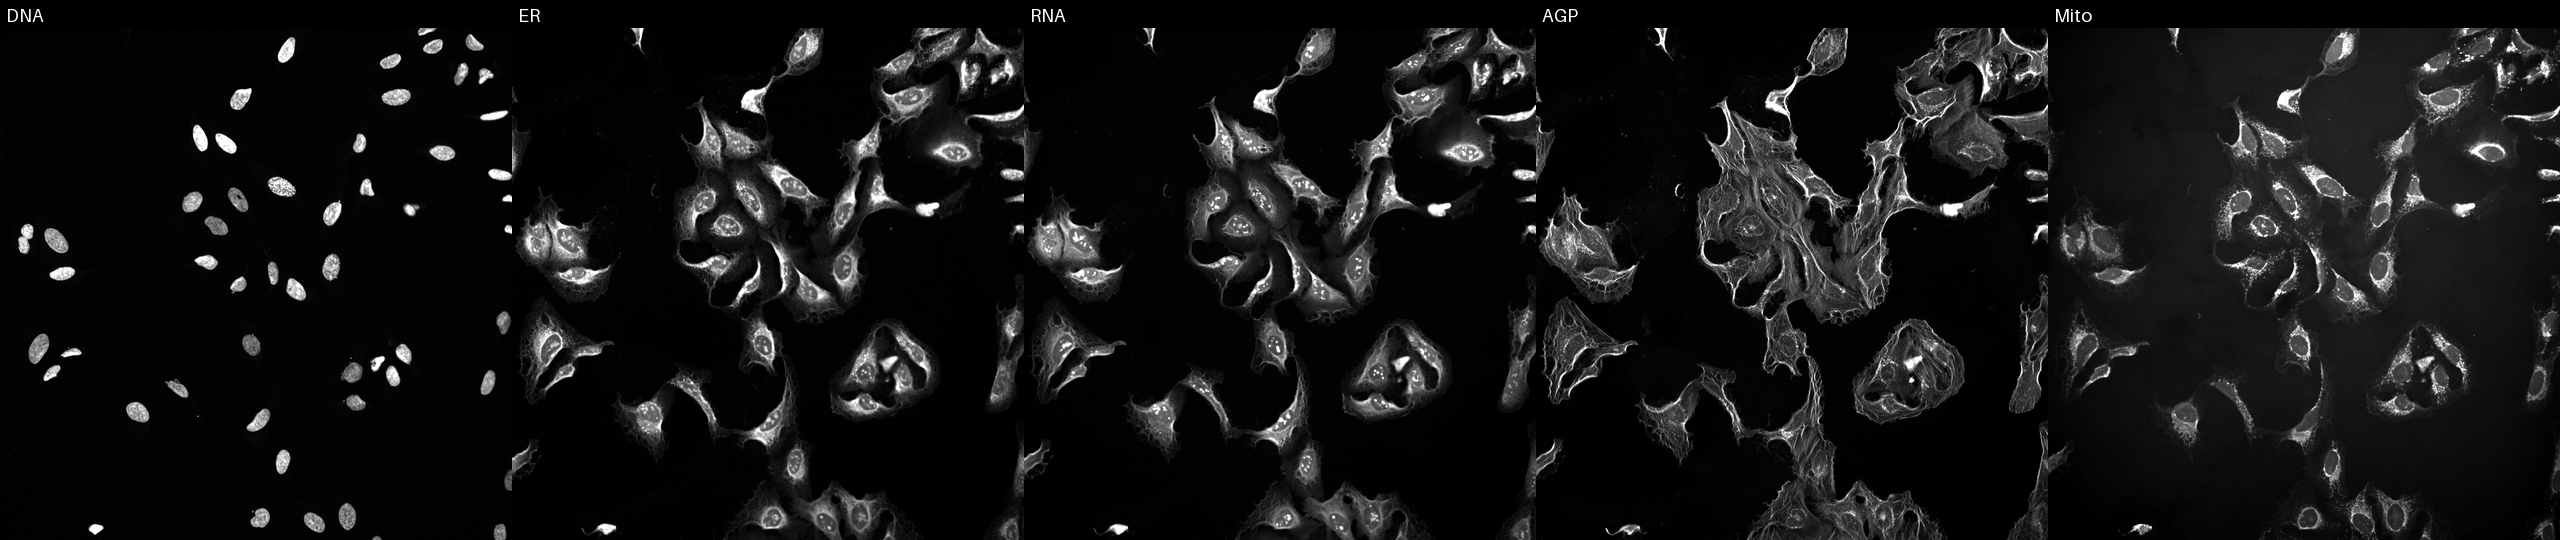
Five-channel Cell Painting image of U2OS cells perturbed with a small-molecule compound (InChIKey CAOWNCTTWGSKDO-UHFFFAOYSA-N) [SMILES: N=c1[nH]c(F)nc2c1ncn2C1OC(CO[PH](=O)(=O)O)C(O)C1O]. Channels (left→right): DNA (nuclei); ER (endoplasmic reticulum); RNA (nucleoli and cytoplasmic RNA); AGP (actin cytoskeleton, Golgi, and plasma membrane); Mito (mitochondria).